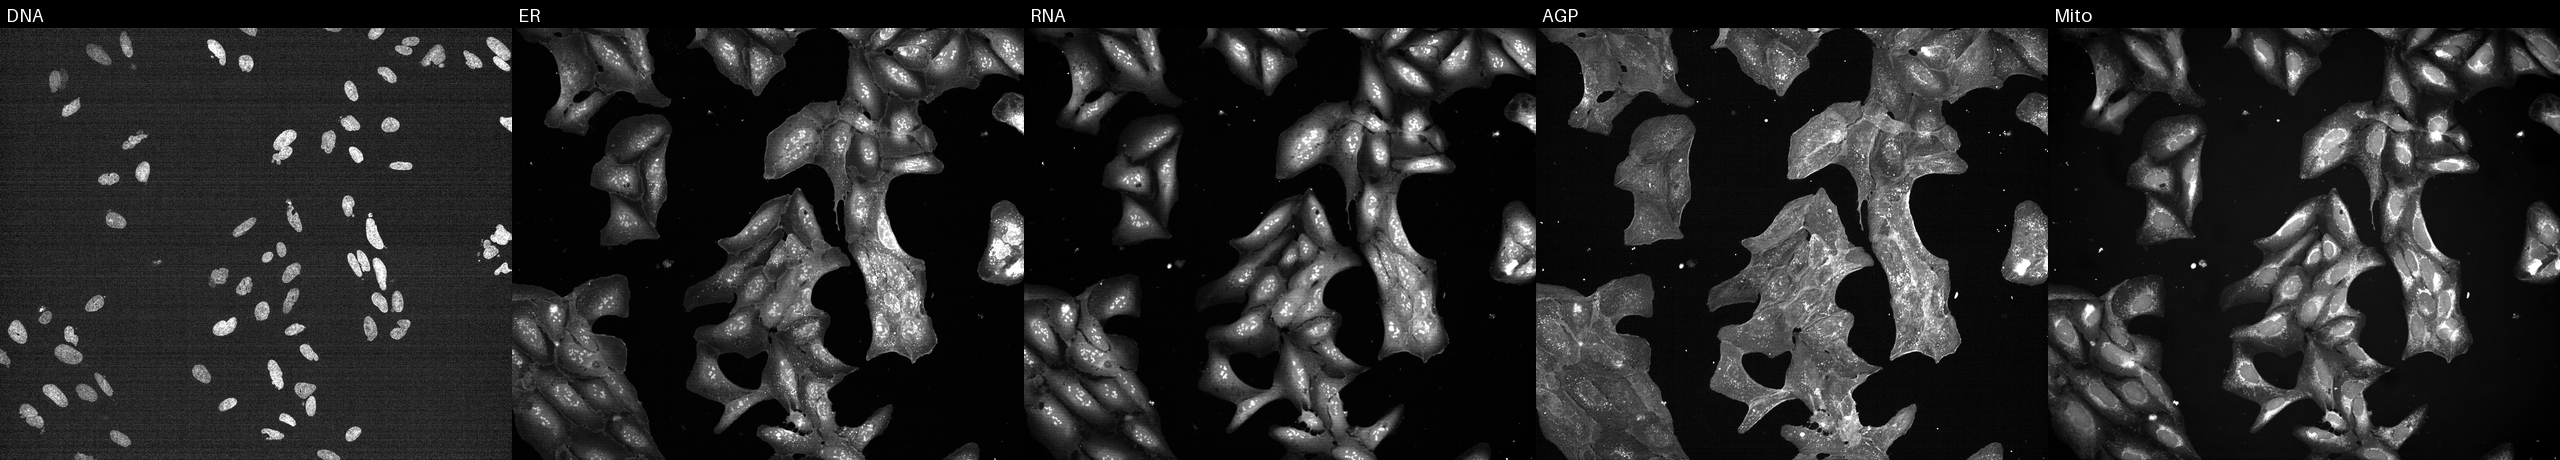
High-content fluorescence microscopy (Cell Painting). Cell line: U2OS. Perturbation: perturbed with a small-molecule compound (InChIKey KRBSMMVJJVHVCB-UHFFFAOYSA-N) [SMILES: COC(C(=O)n1cc2[nH][nH]c(=NC(O)c3ccc(N4CCN(C)CC4)cc3)c2c1)c1ccccc1] (JUMP id JCP2022_046462). The five panels, left to right, show DNA, ER, RNA, AGP, and Mito.